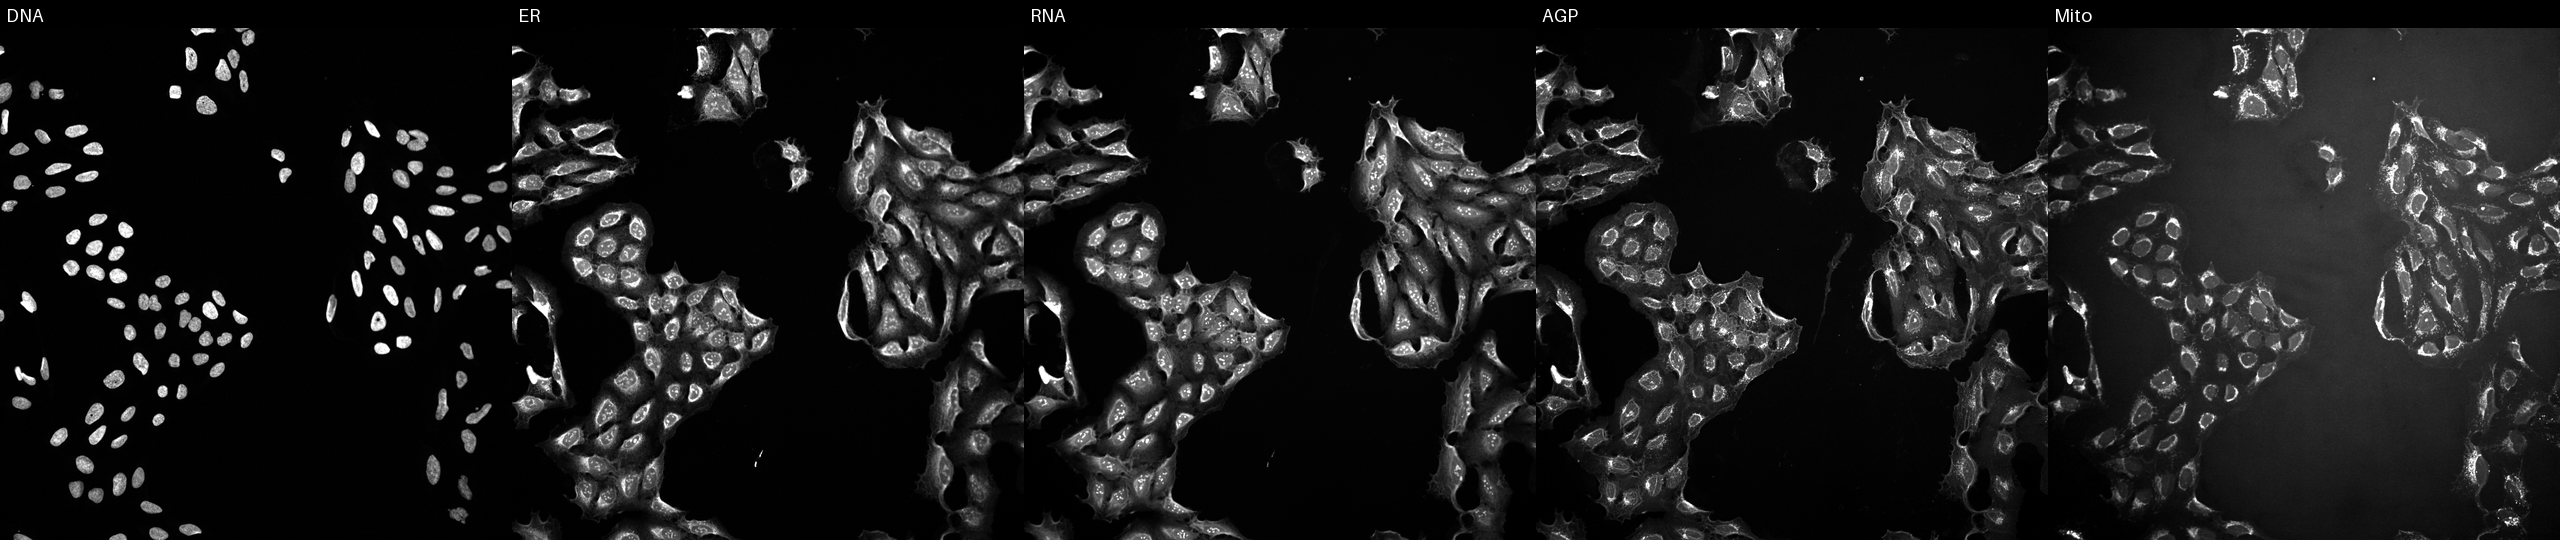
This image strip shows the five Cell Painting channels for a single field of U2OS cells exposed to a small-molecule compound (InChIKey QVZCXCJXTMIDME-UHFFFAOYSA-N). Panels show, left to right, DNA, ER, RNA, AGP, and Mito.